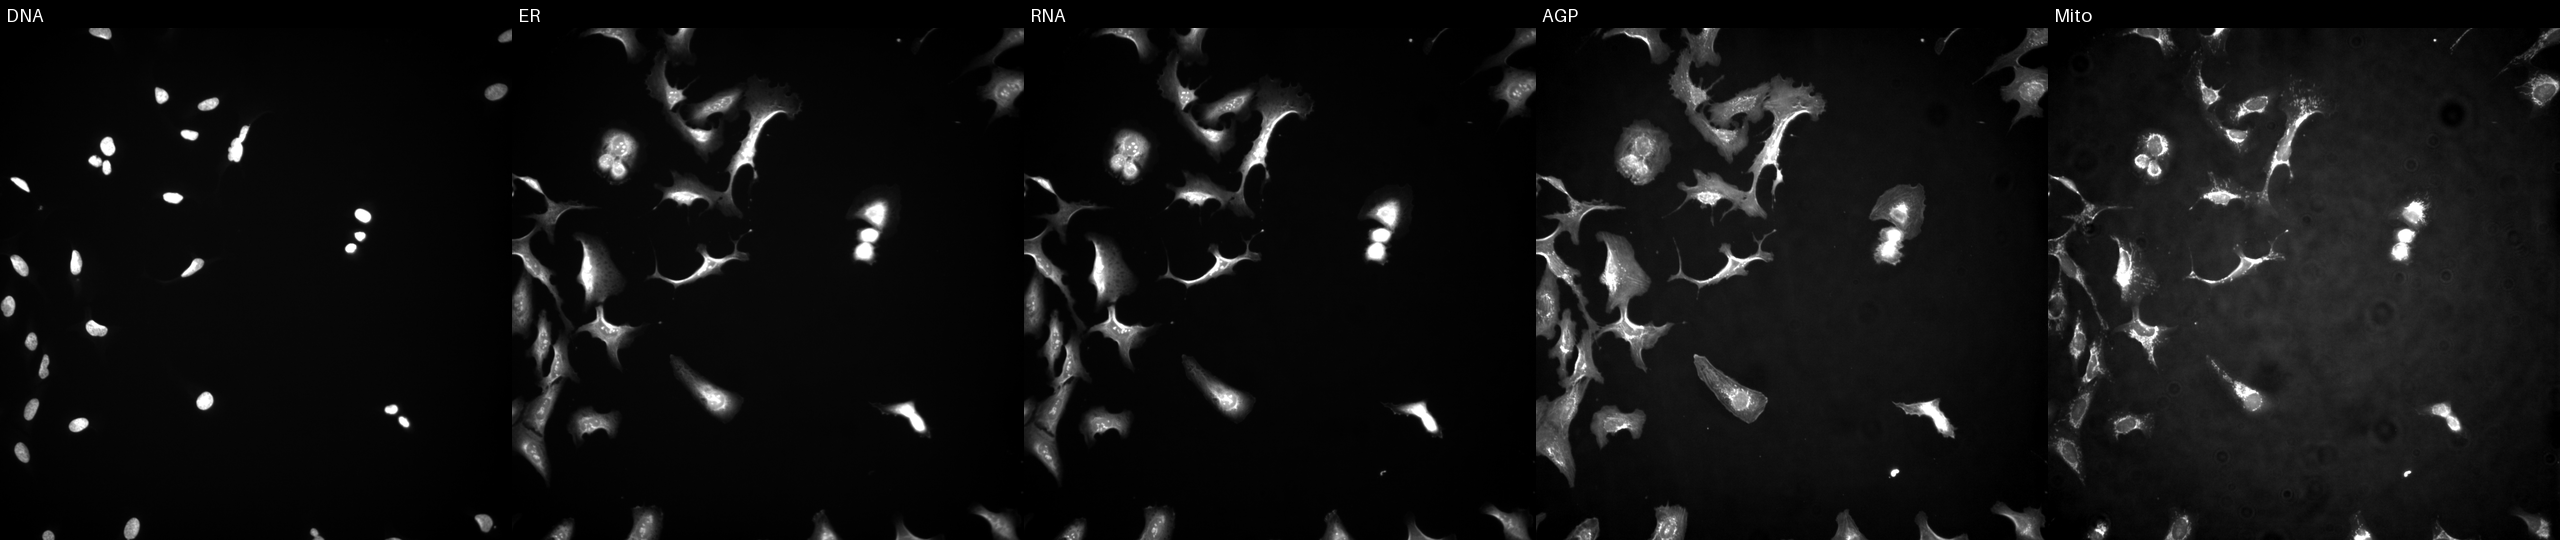
Five-channel Cell Painting image of U2OS cells with SMYD4 overexpressed (ORF) (JUMP id JCP2022_908777). Channels (left→right): DNA, ER, RNA, AGP, and Mito. Source 4, plate BR00117035, well A22.